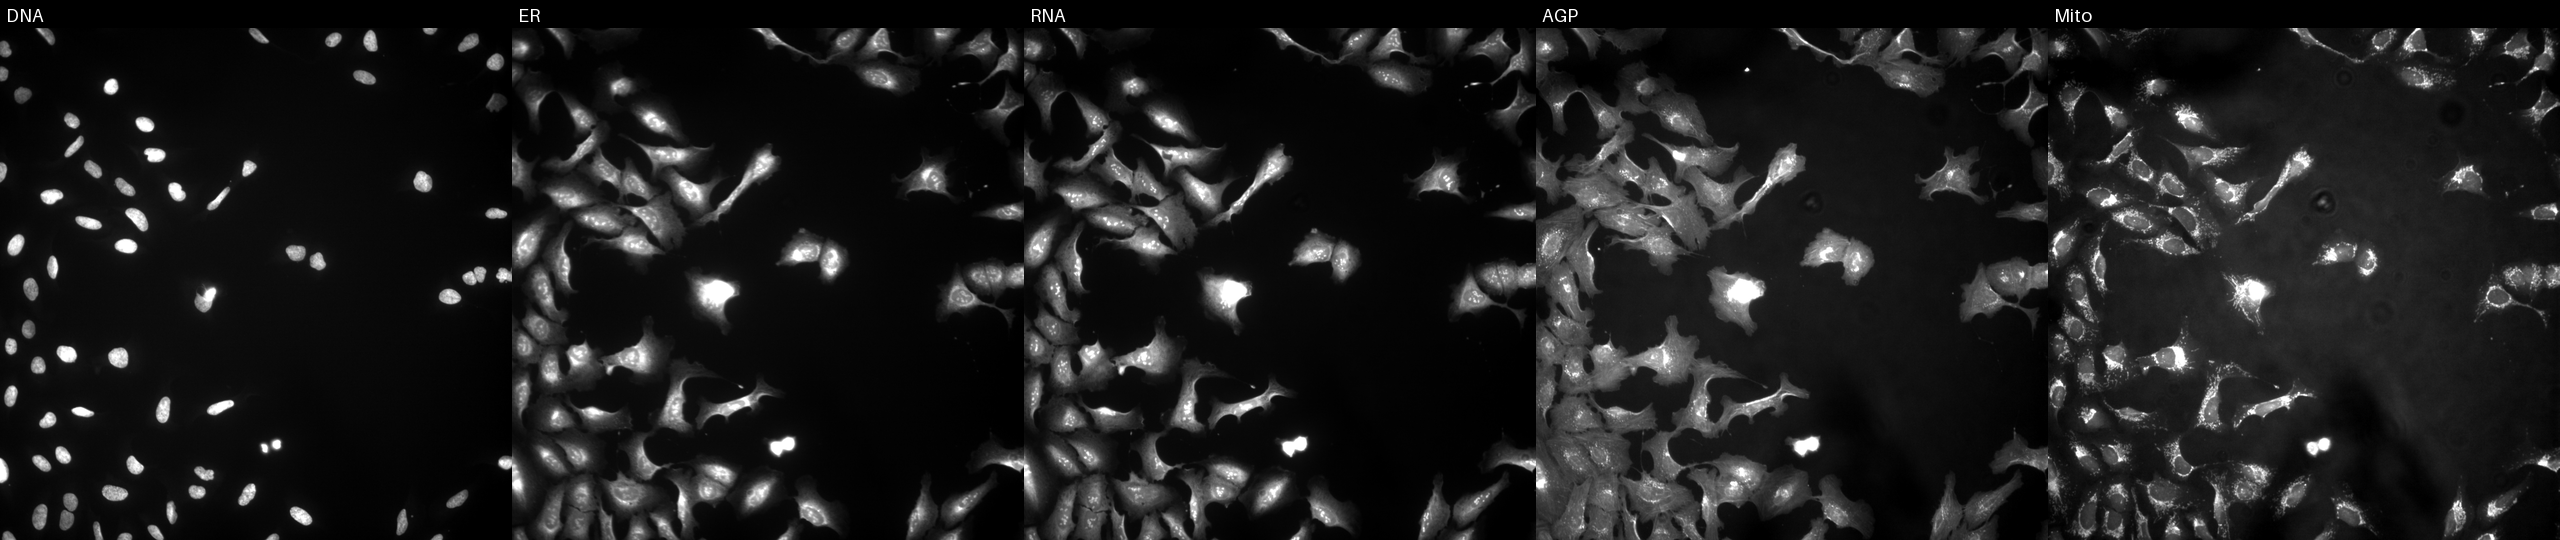
JUMP Cell Painting — ORF plate. U2OS cells untreated (empty-well control). Channels (left→right): Hoechst 33342, concanavalin A, SYTO 14, phalloidin and WGA, MitoTracker.